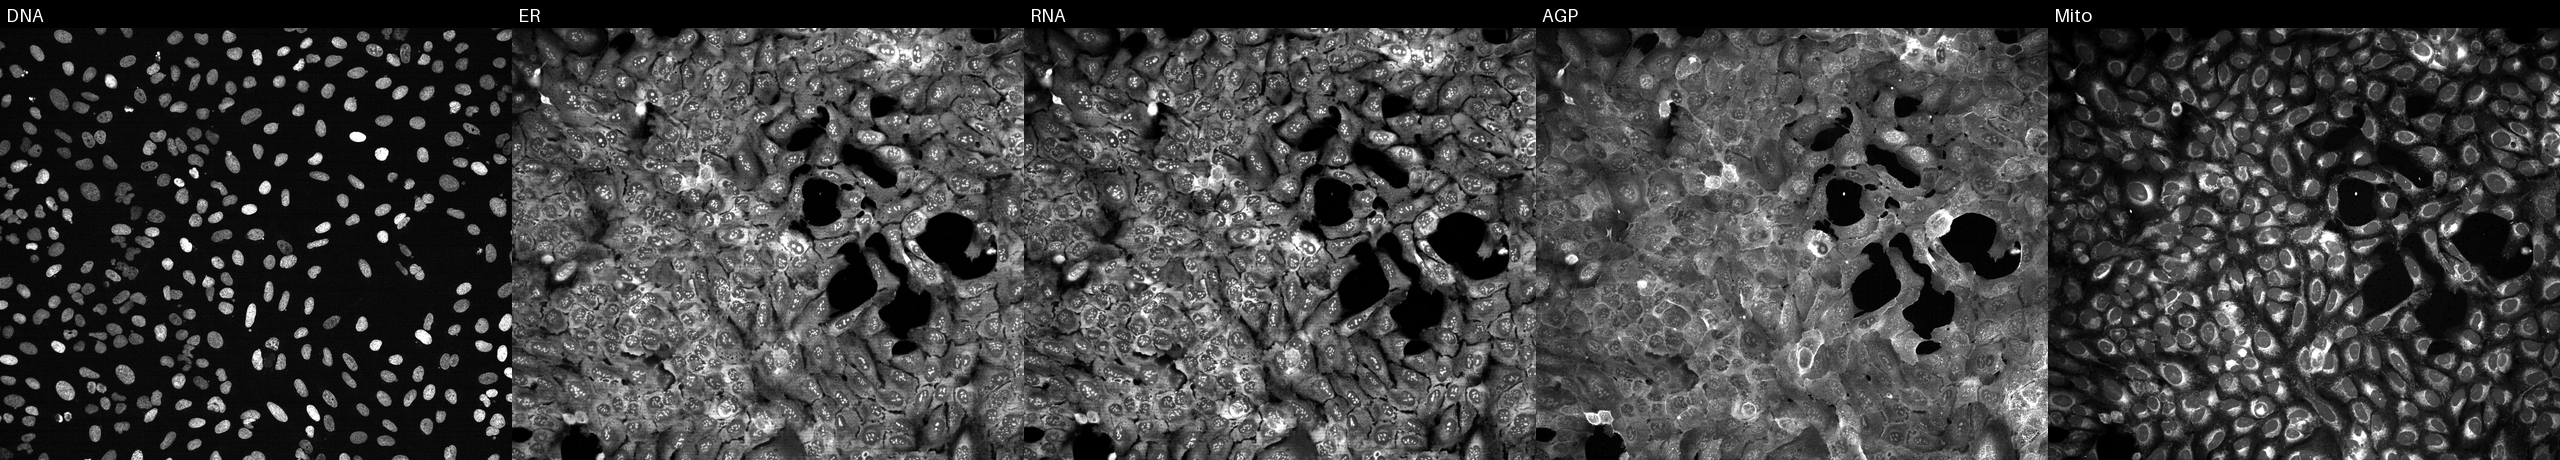
From left to right: DNA (nuclei); ER (endoplasmic reticulum); RNA (nucleoli and cytoplasmic RNA); AGP (actin cytoskeleton, Golgi, and plasma membrane); Mito (mitochondria). U2OS osteosarcoma cells with MYL6 knocked out by CRISPR (JUMP id JCP2022_804372). Cell Painting assay, JUMP-CP dataset.